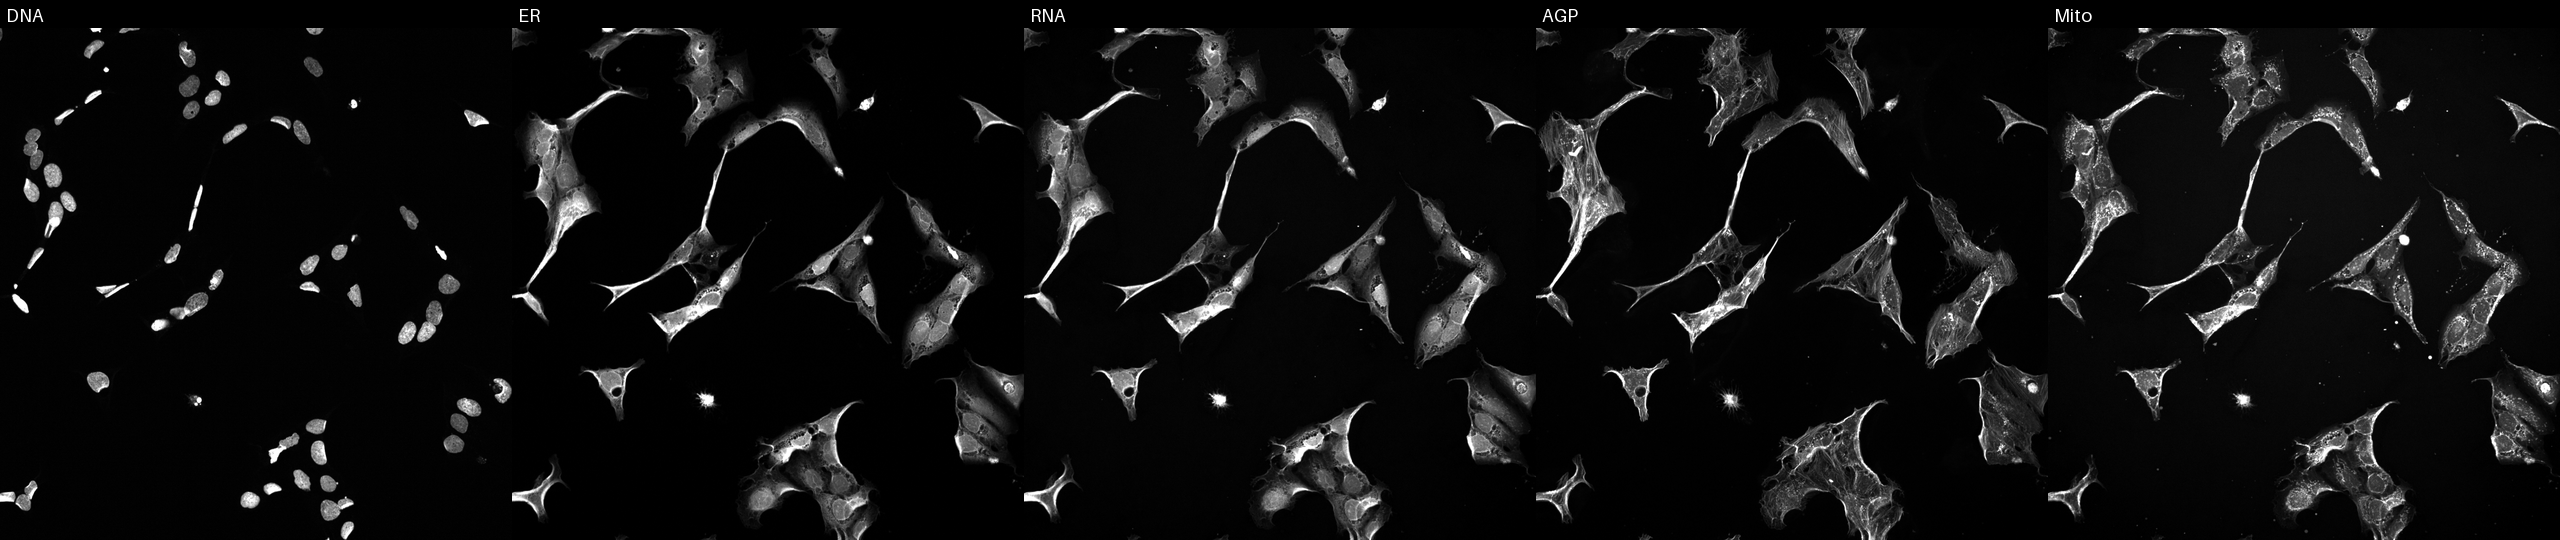
This image strip shows the five Cell Painting channels for a single field of U2OS cells treated with a small-molecule compound (InChIKey XLSYZSRXVVCHLS-UHFFFAOYSA-N) (JUMP id JCP2022_104437). The five panels, left to right, show DNA (nuclei); ER (endoplasmic reticulum); RNA (nucleoli and cytoplasmic RNA); AGP (actin cytoskeleton, Golgi, and plasma membrane); Mito (mitochondria).